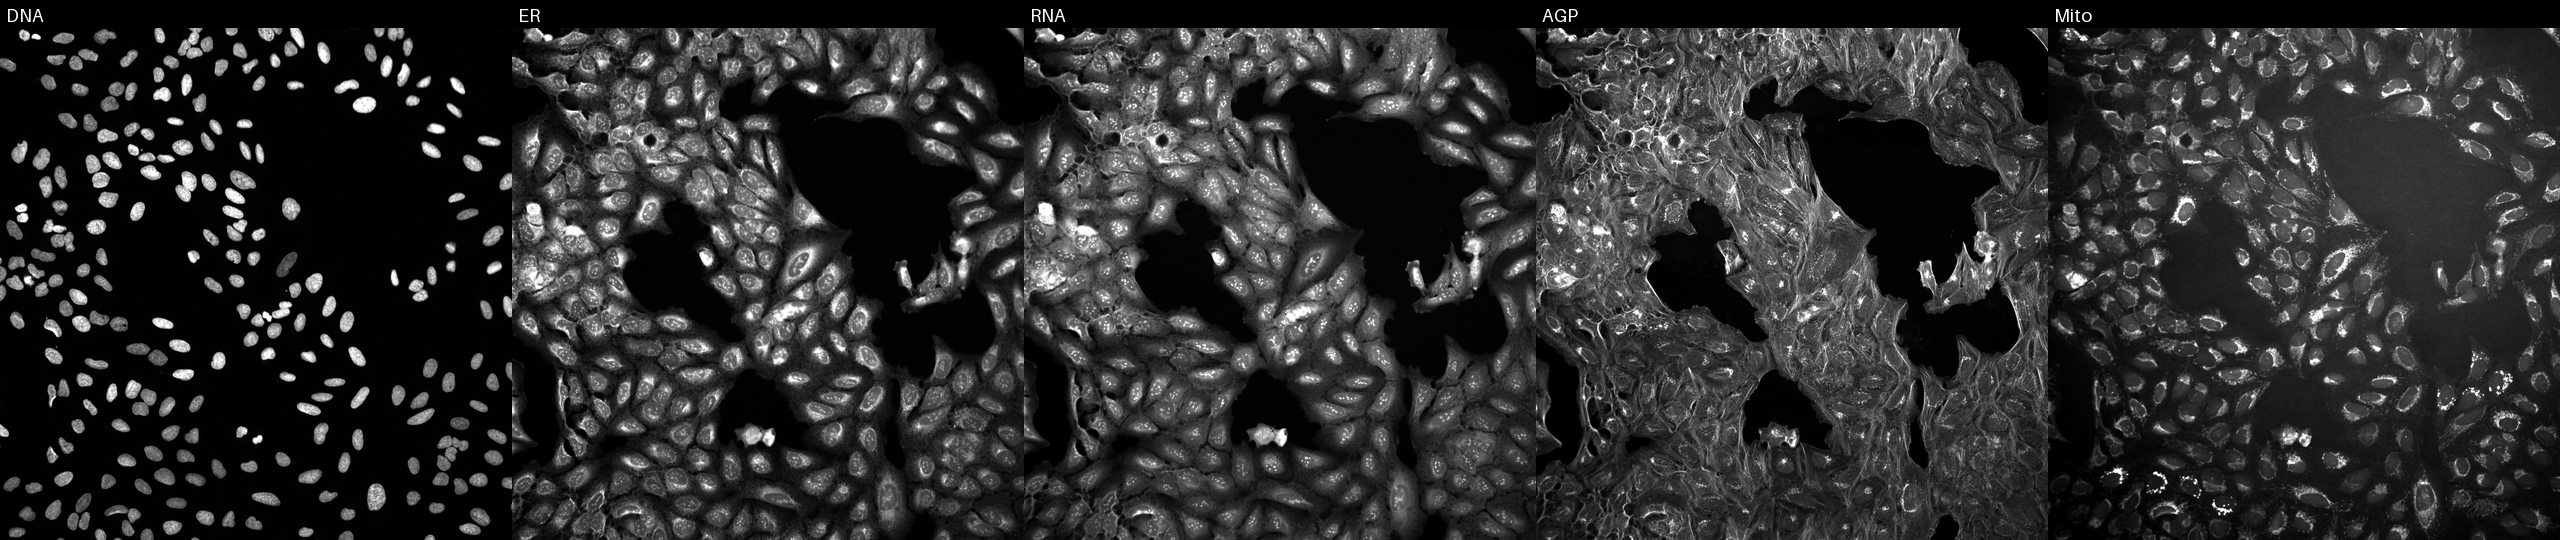
This image strip shows the five Cell Painting channels for a single field of U2OS cells exposed to a small-molecule compound. From left to right: DNA, ER, RNA, AGP, and Mito.